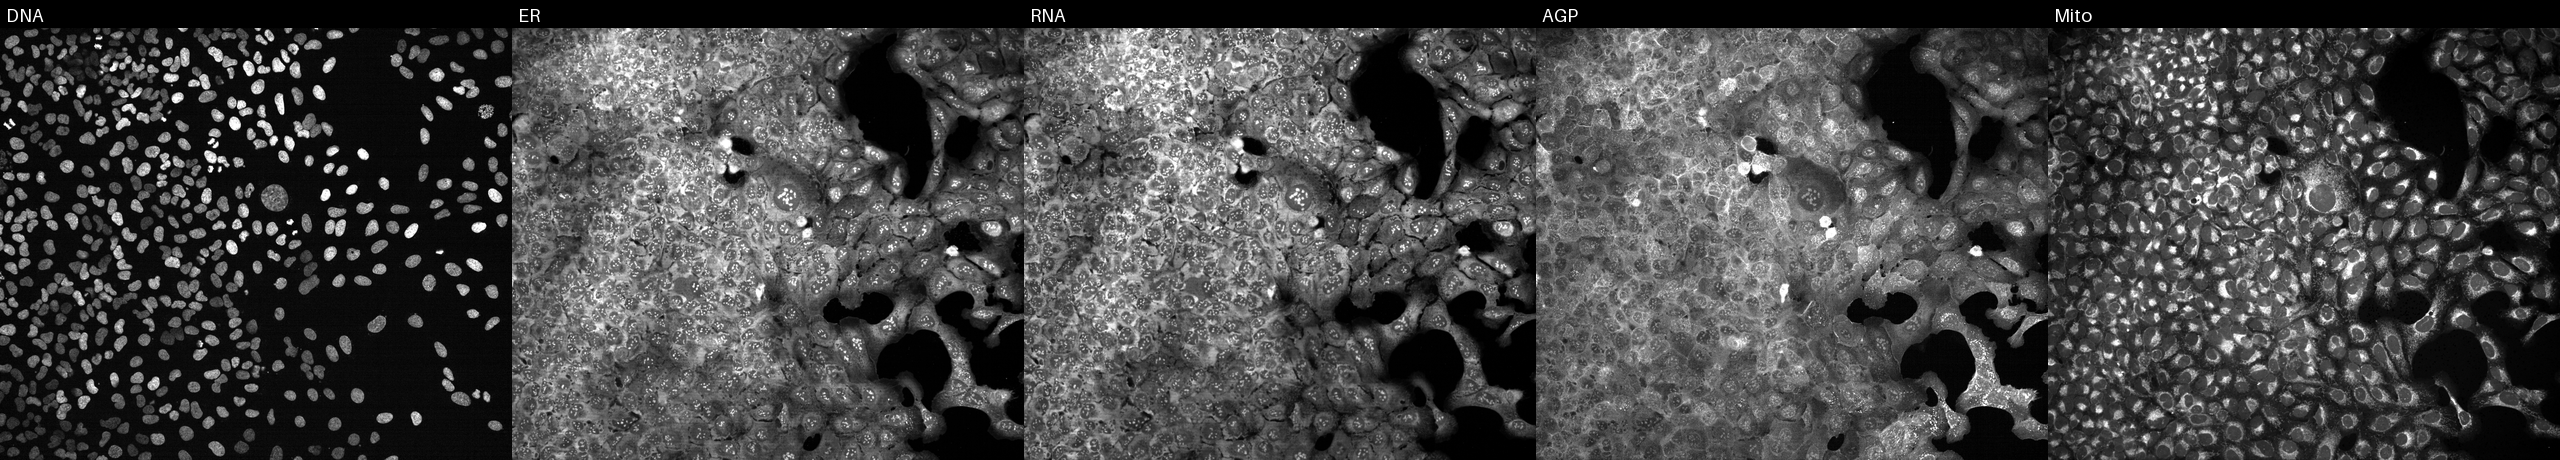
Channels (left→right): Hoechst 33342, concanavalin A, SYTO 14, phalloidin and WGA, MitoTracker. U2OS osteosarcoma cells CRISPR-edited to disrupt PRDM12. Cell Painting assay, JUMP-CP dataset.